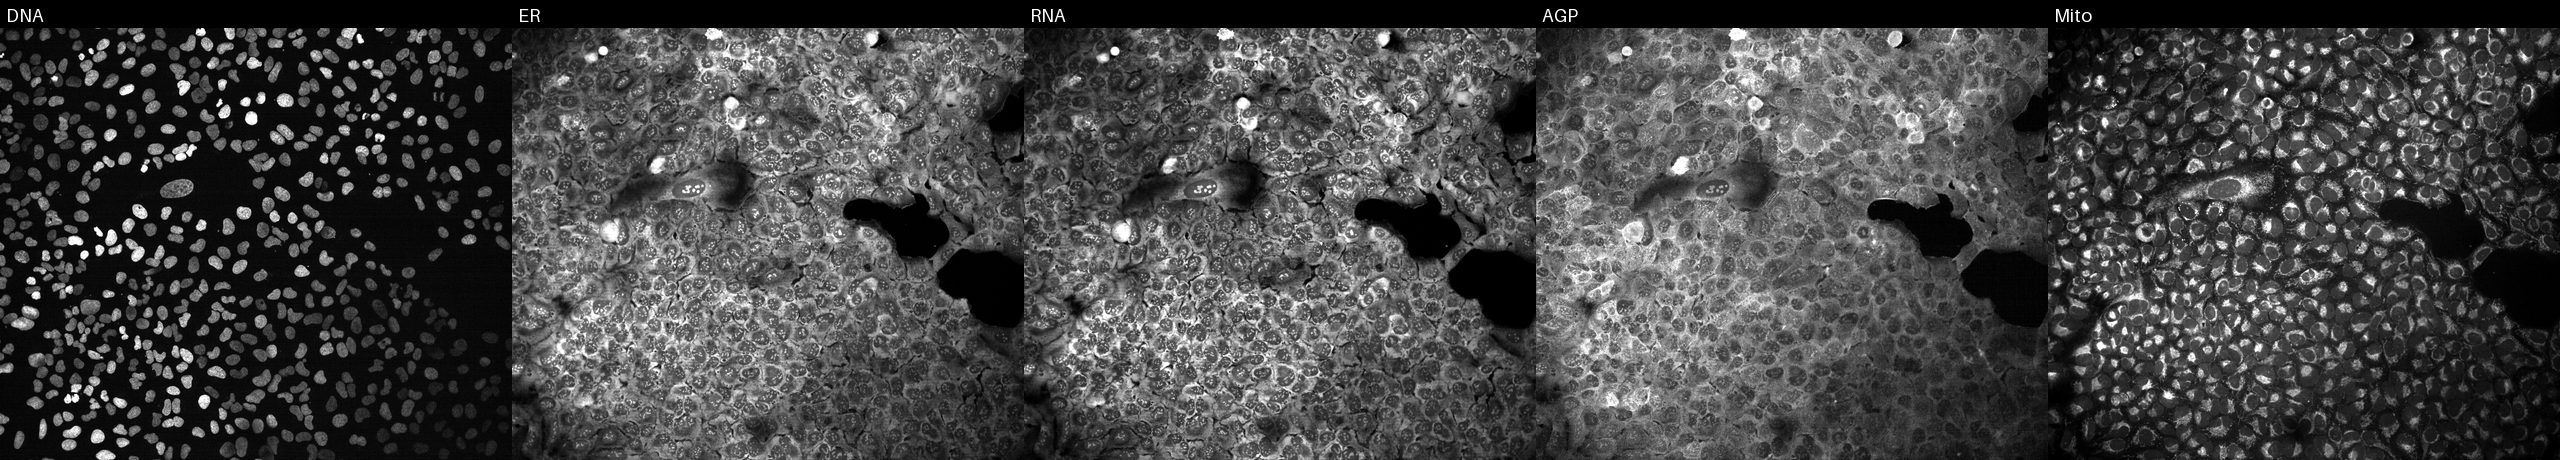
High-content fluorescence microscopy (Cell Painting). Cell line: U2OS. Perturbation: with MGAT4C knocked out by CRISPR (JUMP id JCP2022_804163). The five panels, left to right, show DNA (nuclei); ER (endoplasmic reticulum); RNA (nucleoli and cytoplasmic RNA); AGP (actin cytoskeleton, Golgi, and plasma membrane); Mito (mitochondria).